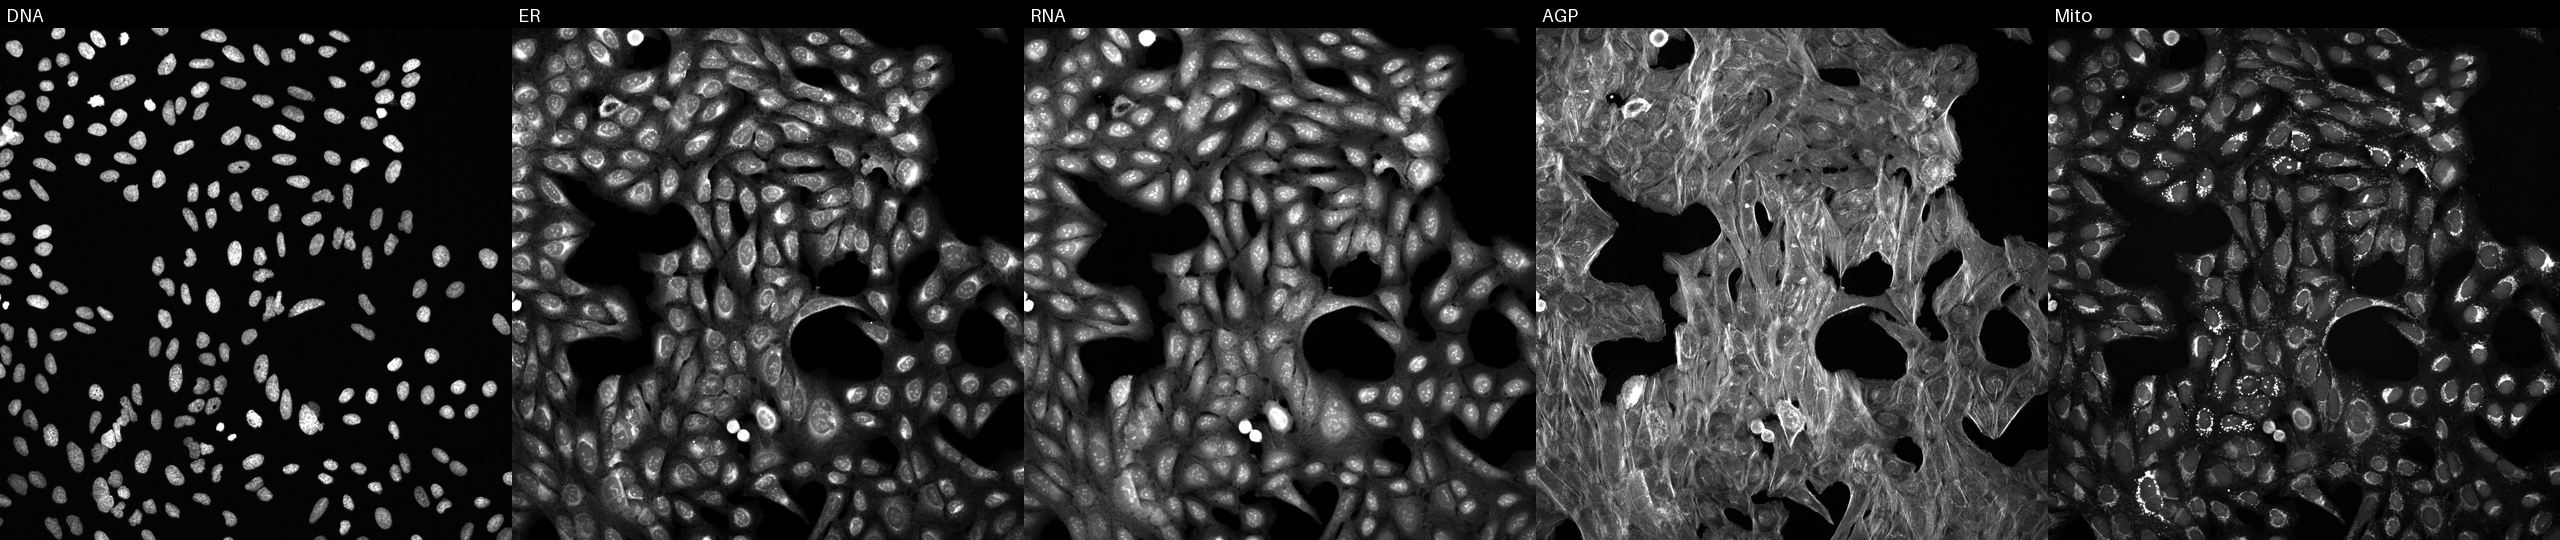
Five-channel Cell Painting image of U2OS cells treated with a small-molecule compound. From left to right: Hoechst 33342, concanavalin A, SYTO 14, phalloidin and WGA, MitoTracker.